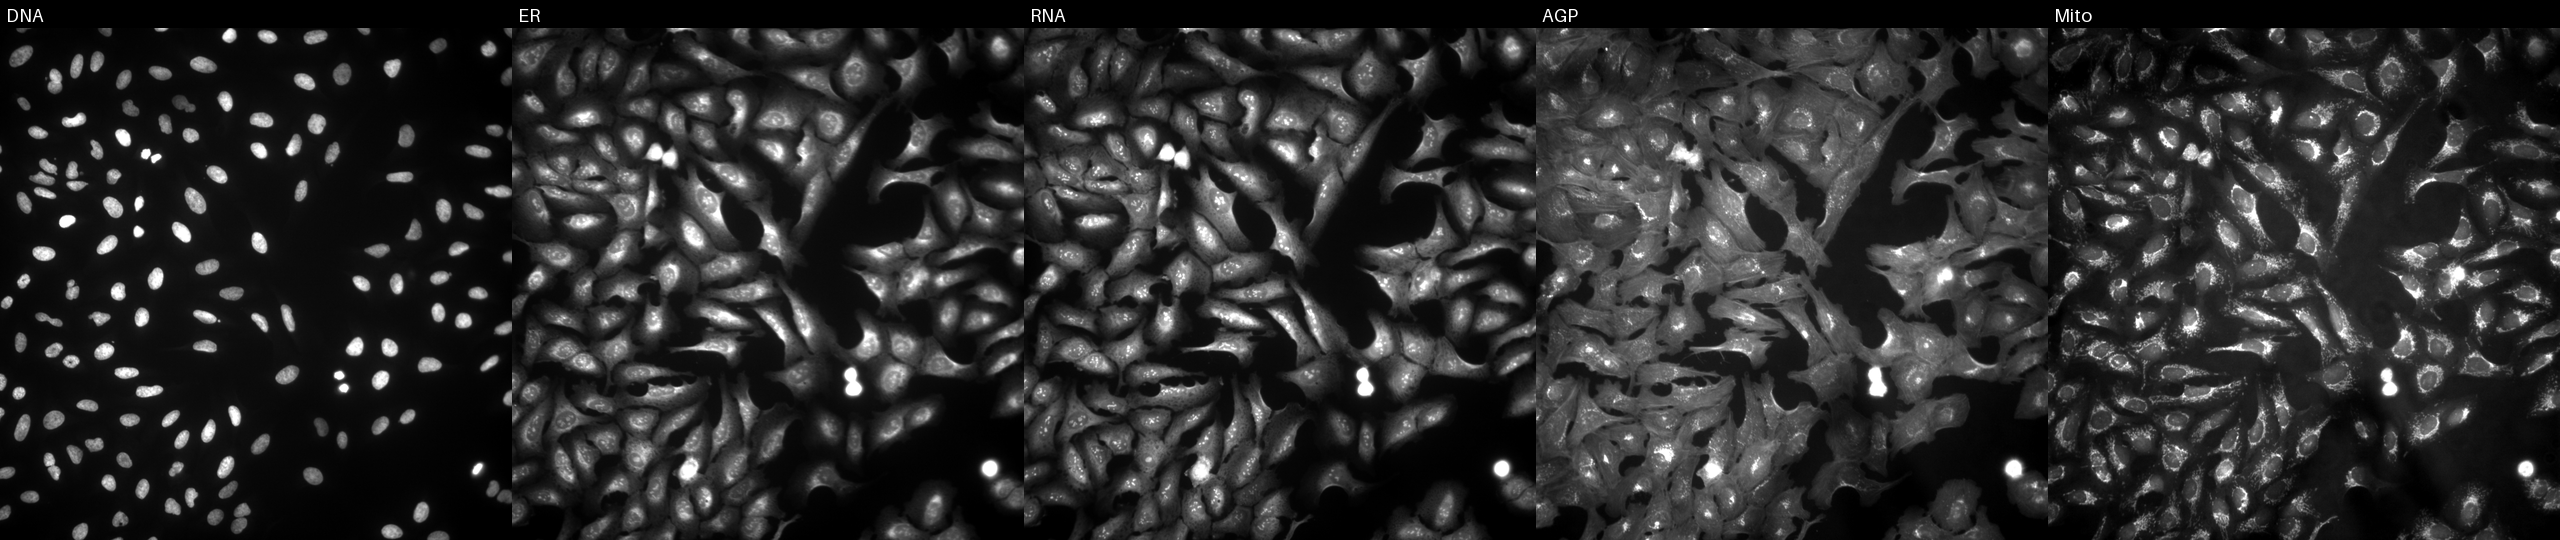
High-content fluorescence microscopy (Cell Painting). Cell line: U2OS. Perturbation: overexpressing ACSL6 via ORF transduction. The five panels, left to right, show DNA, ER, RNA, AGP, and Mito.